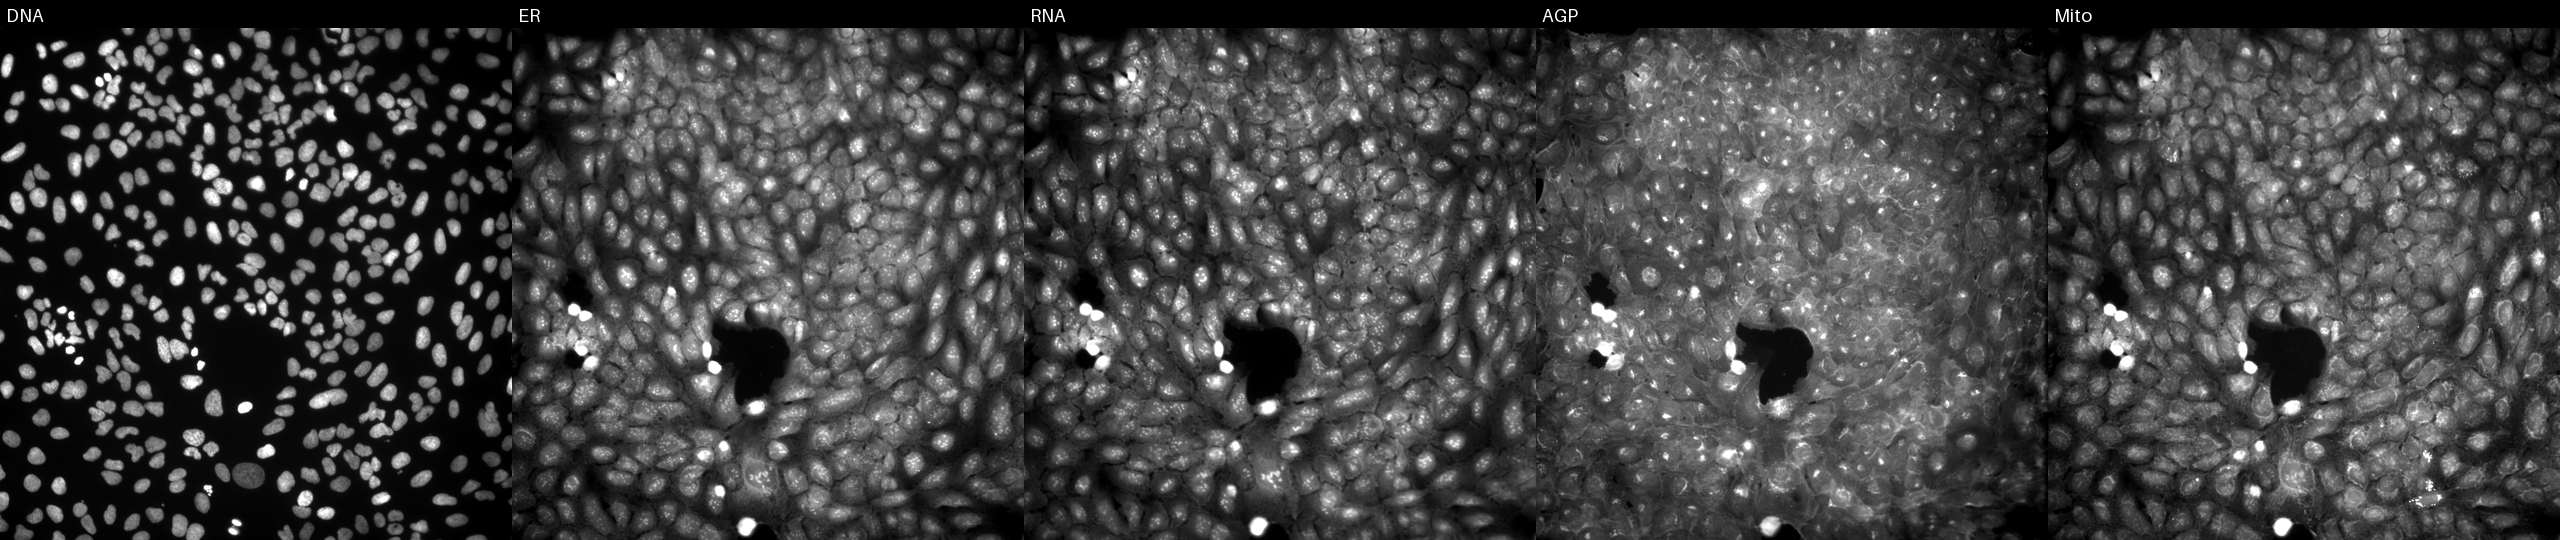
This image strip shows the five Cell Painting channels for a single field of U2OS cells exposed to DMSO alone as a negative control. From left to right: DNA (nuclei); ER (endoplasmic reticulum); RNA (nucleoli and cytoplasmic RNA); AGP (actin cytoskeleton, Golgi, and plasma membrane); Mito (mitochondria). Source 9, plate GR00003381, well X26.